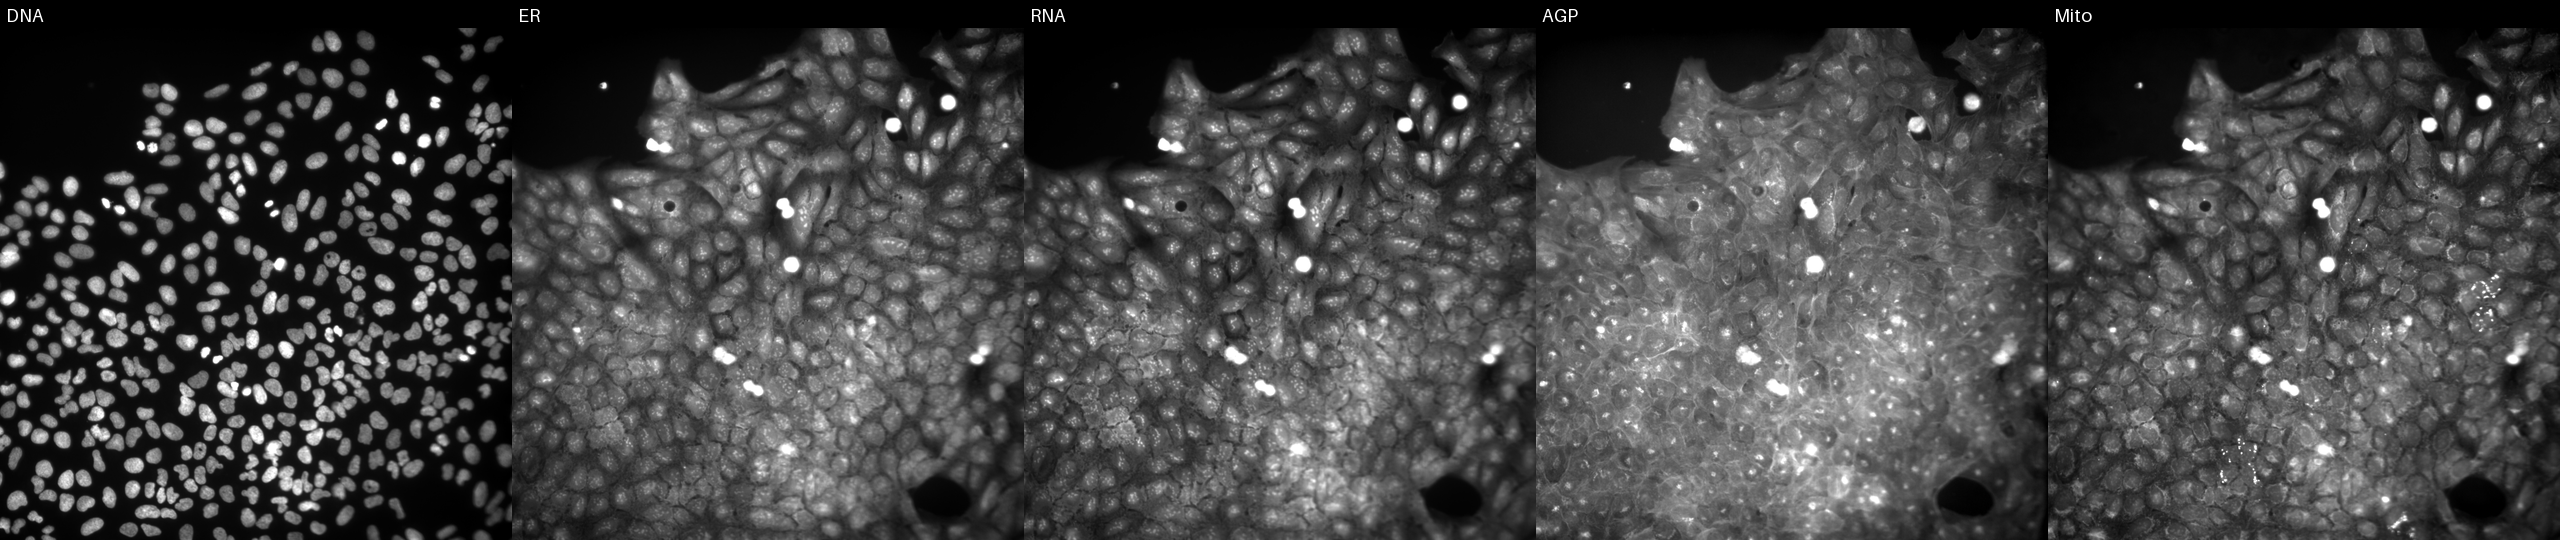
Channels (left→right): DNA (nuclei); ER (endoplasmic reticulum); RNA (nucleoli and cytoplasmic RNA); AGP (actin cytoskeleton, Golgi, and plasma membrane); Mito (mitochondria). U2OS osteosarcoma cells exposed to a small-molecule compound (InChIKey VSTMZIFFRIBEKE-UHFFFAOYSA-N) (JUMP id JCP2022_096035). Cell Painting assay, JUMP-CP dataset.